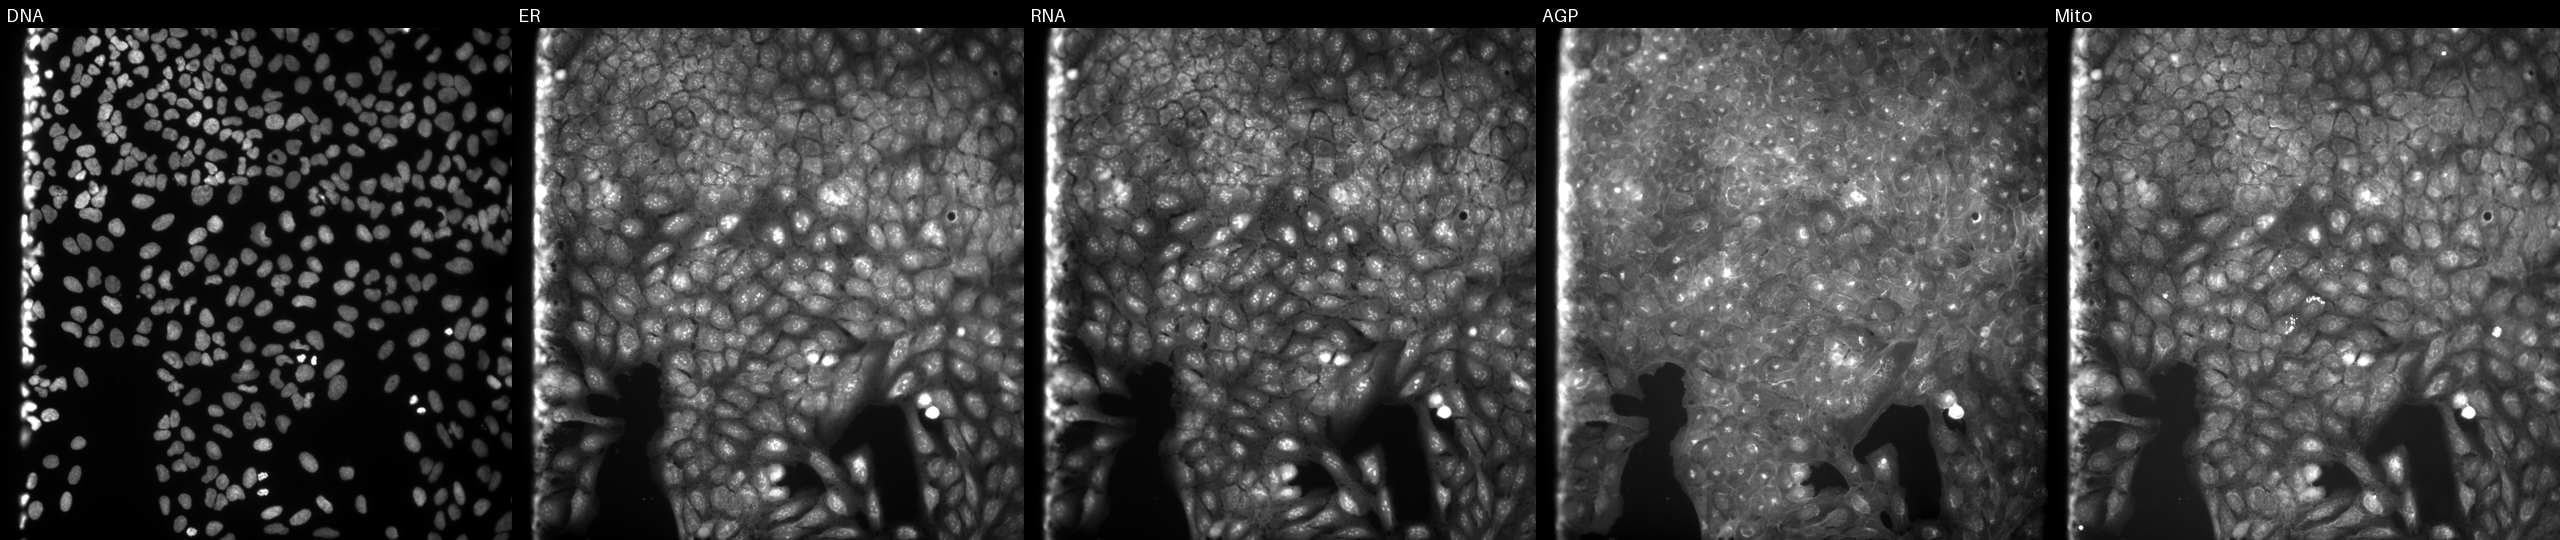
Five-channel Cell Painting image of U2OS cells treated with a small-molecule compound (InChIKey BZZWXGXDOUDVGZ-UHFFFAOYSA-N) (JUMP id JCP2022_009781). Panels show, left to right, DNA, ER, RNA, AGP, and Mito.